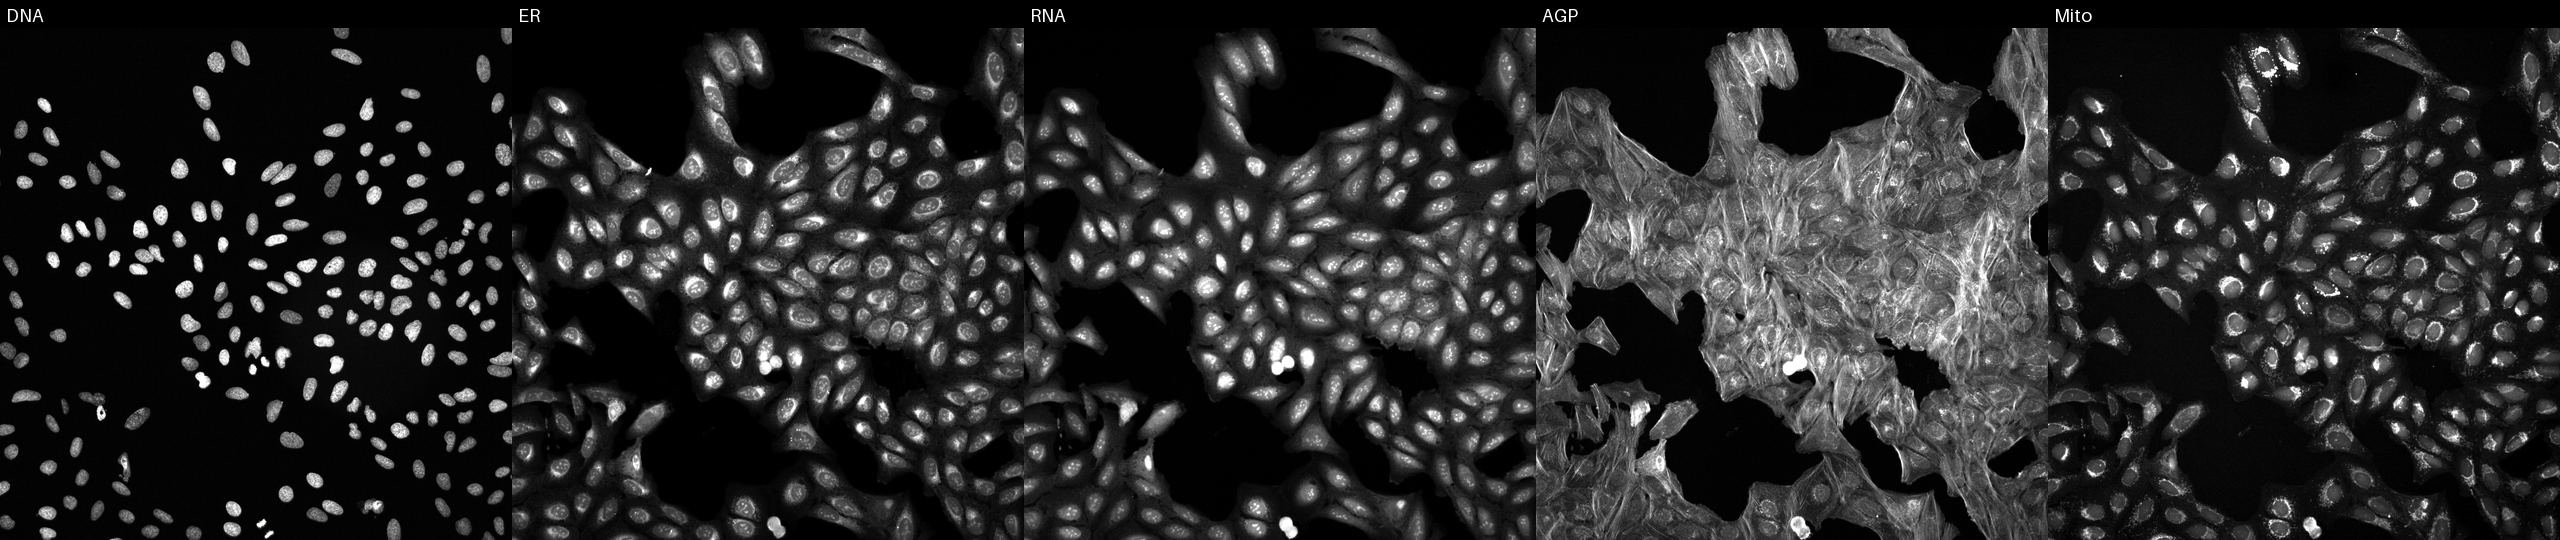
JUMP Cell Painting — TARGET2 plate. U2OS cells exposed to DMSO alone as a negative control. From left to right: Hoechst 33342, concanavalin A, SYTO 14, phalloidin and WGA, MitoTracker.